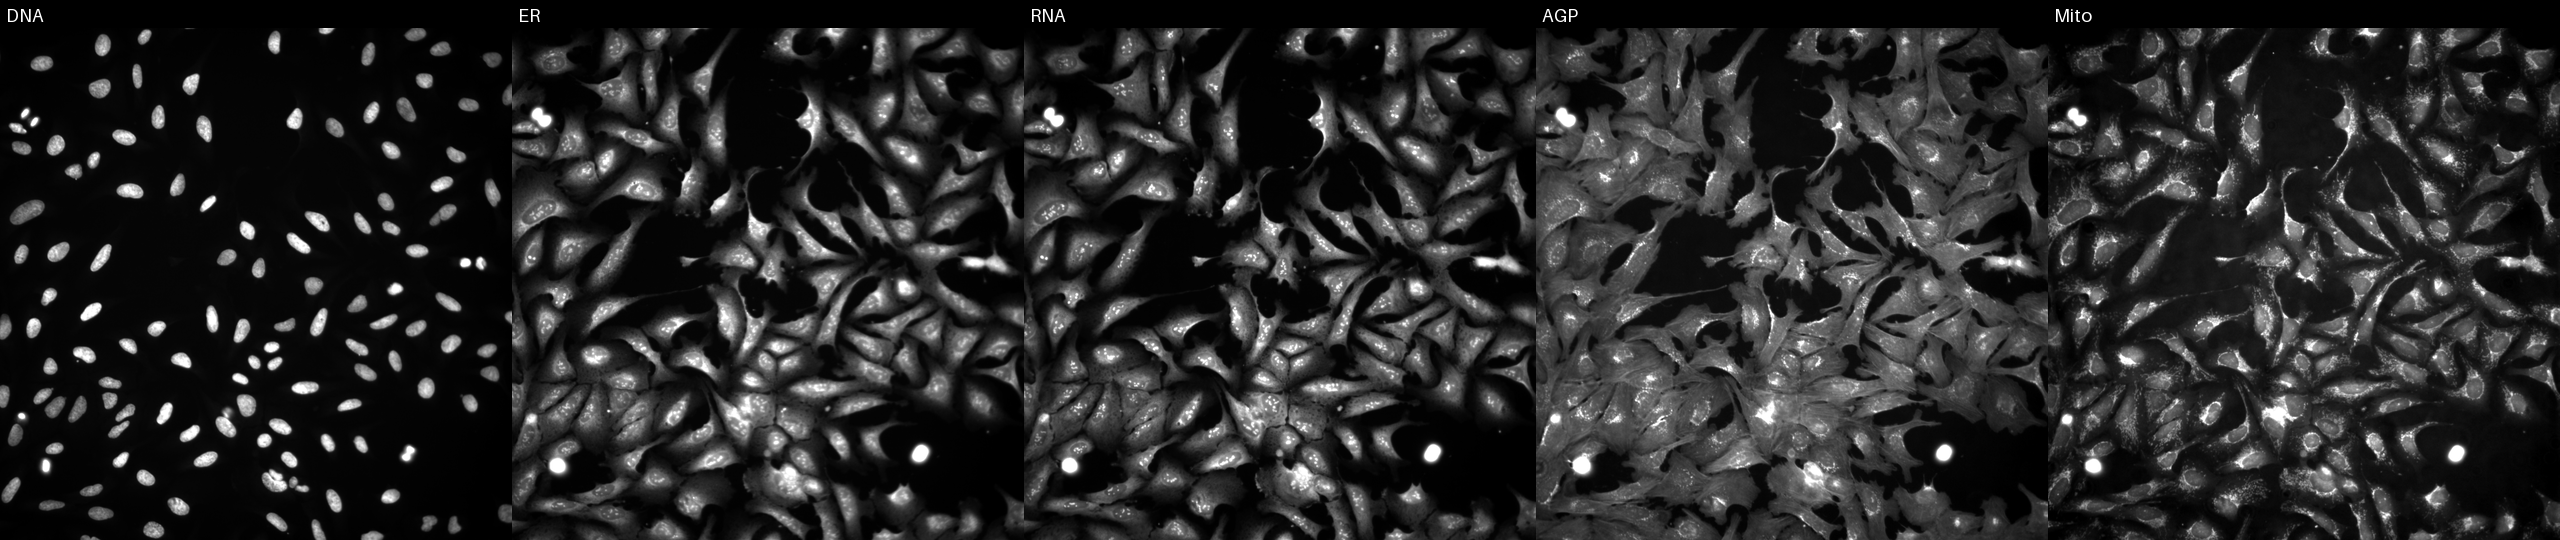
High-content fluorescence microscopy (Cell Painting). Cell line: U2OS. Perturbation: overexpressing ALK via ORF transduction (JUMP id JCP2022_913573). Panels show, left to right, Hoechst 33342, concanavalin A, SYTO 14, phalloidin and WGA, MitoTracker.